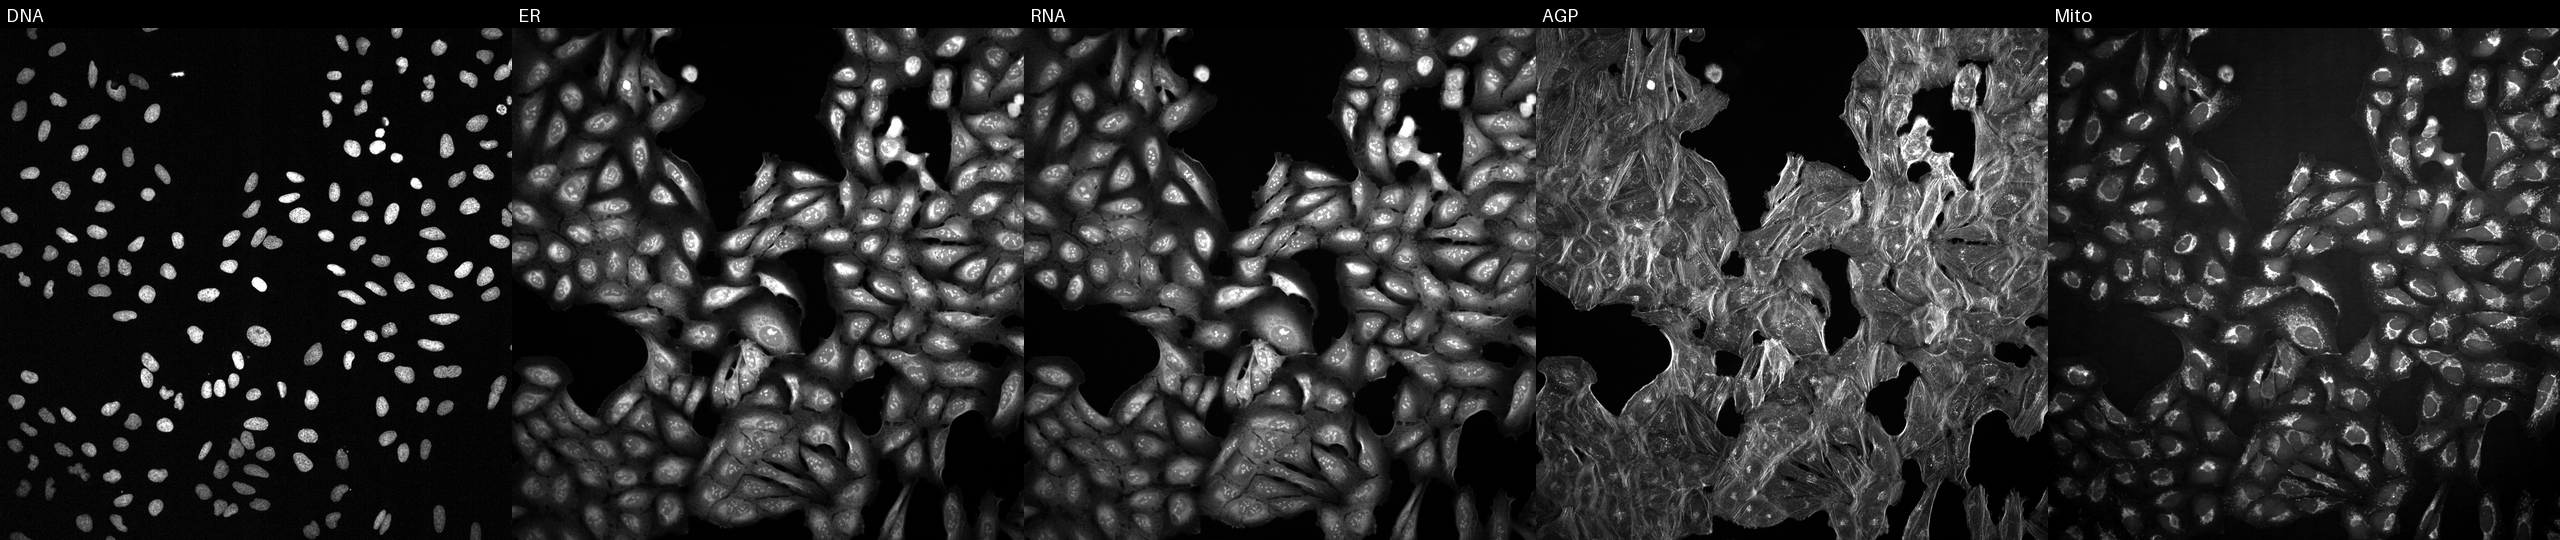
U2OS cells, Cell Painting assay, treated with a small-molecule compound (InChIKey QQGWEXFLMJGCAL-UHFFFAOYSA-N) (JUMP id JCP2022_075182). Channels (left→right): DNA, ER, RNA, AGP, and Mito. Each panel is percentile-stretched 16-bit fluorescence.